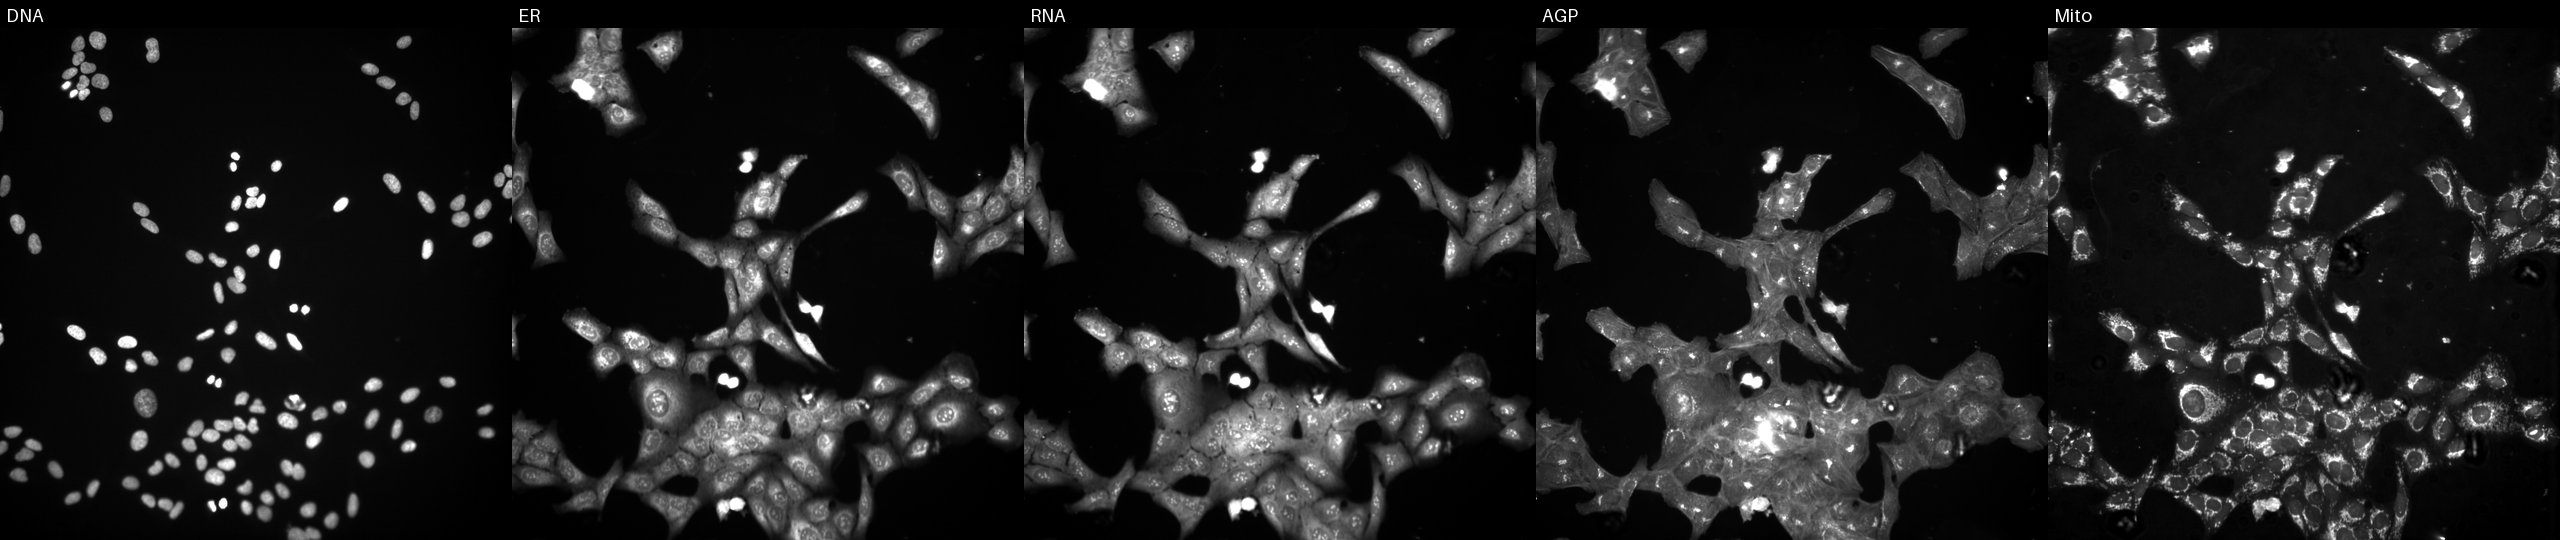
Five-channel Cell Painting image of U2OS cells treated with a small-molecule compound (InChIKey GTWUZUAUDQRCAX-UHFFFAOYSA-N) (JUMP id JCP2022_027737). Panels show, left to right, DNA (nuclei); ER (endoplasmic reticulum); RNA (nucleoli and cytoplasmic RNA); AGP (actin cytoskeleton, Golgi, and plasma membrane); Mito (mitochondria).